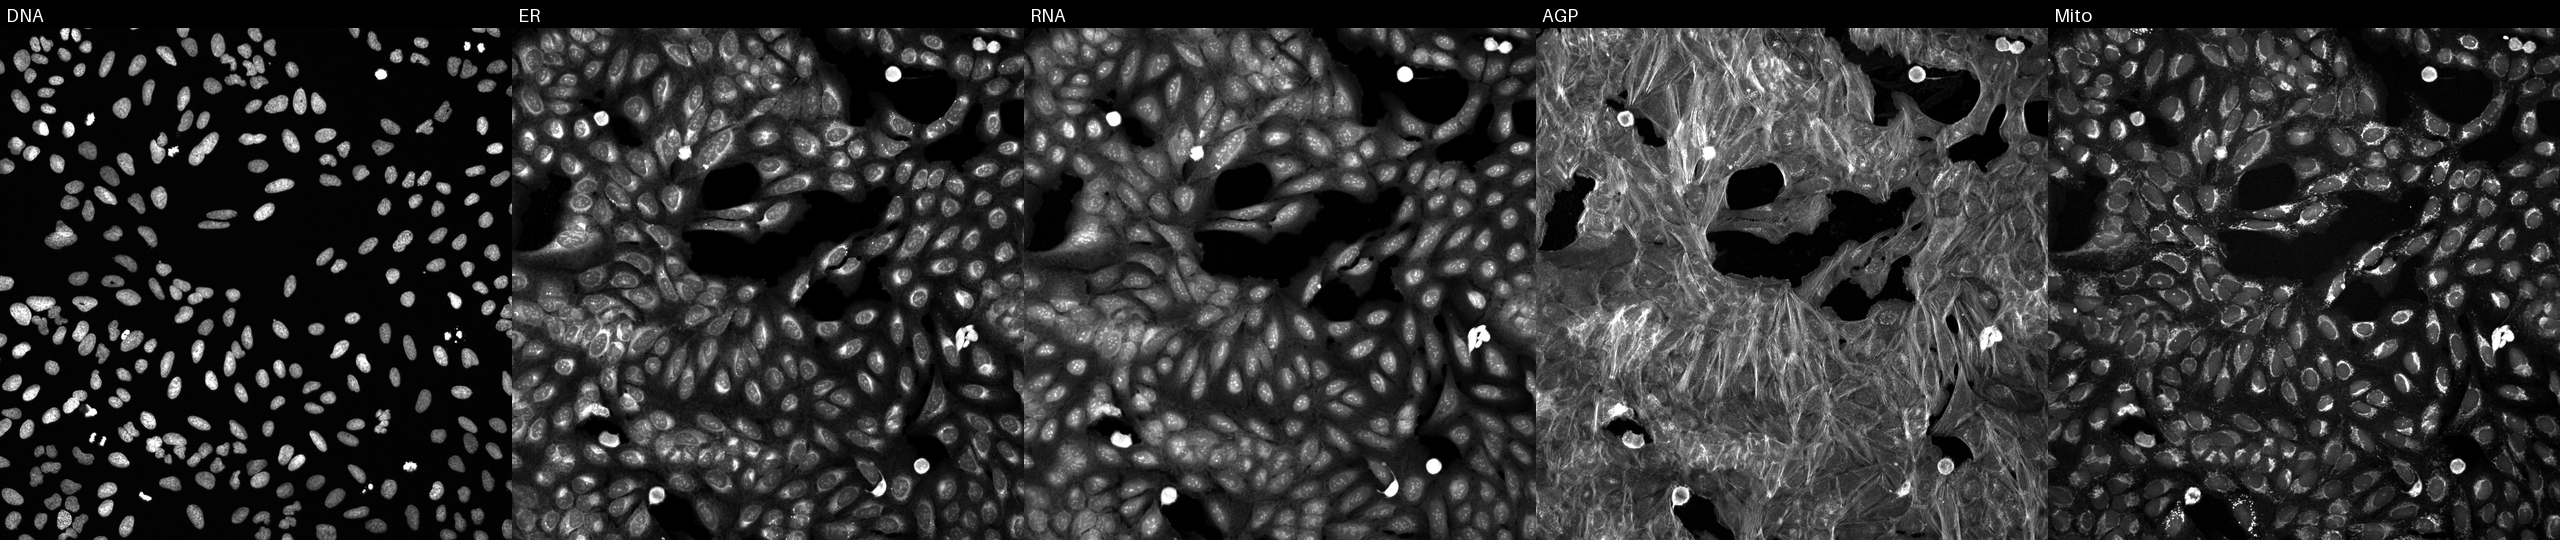
High-content fluorescence microscopy (Cell Painting). Cell line: U2OS. Perturbation: exposed to a small-molecule compound (InChIKey RCEZNYOAGXPWJB-UHFFFAOYSA-N). From left to right: DNA (nuclei); ER (endoplasmic reticulum); RNA (nucleoli and cytoplasmic RNA); AGP (actin cytoskeleton, Golgi, and plasma membrane); Mito (mitochondria).